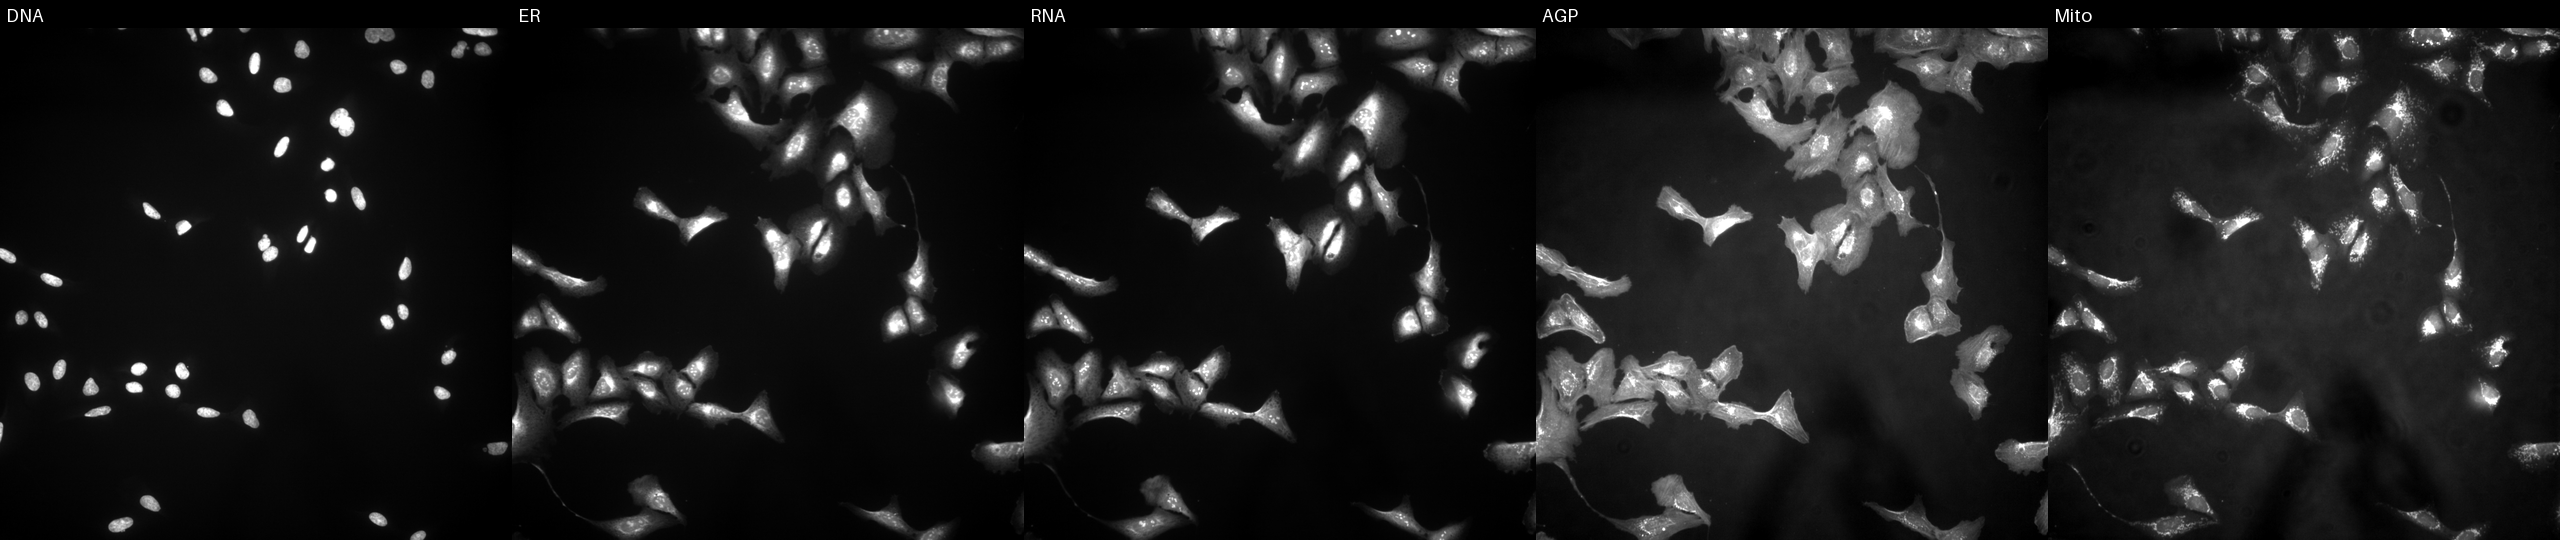
Five-channel Cell Painting image of U2OS cells overexpressing TRIM17 via ORF transduction (JUMP id JCP2022_903025). Panels show, left to right, DNA, ER, RNA, AGP, and Mito.